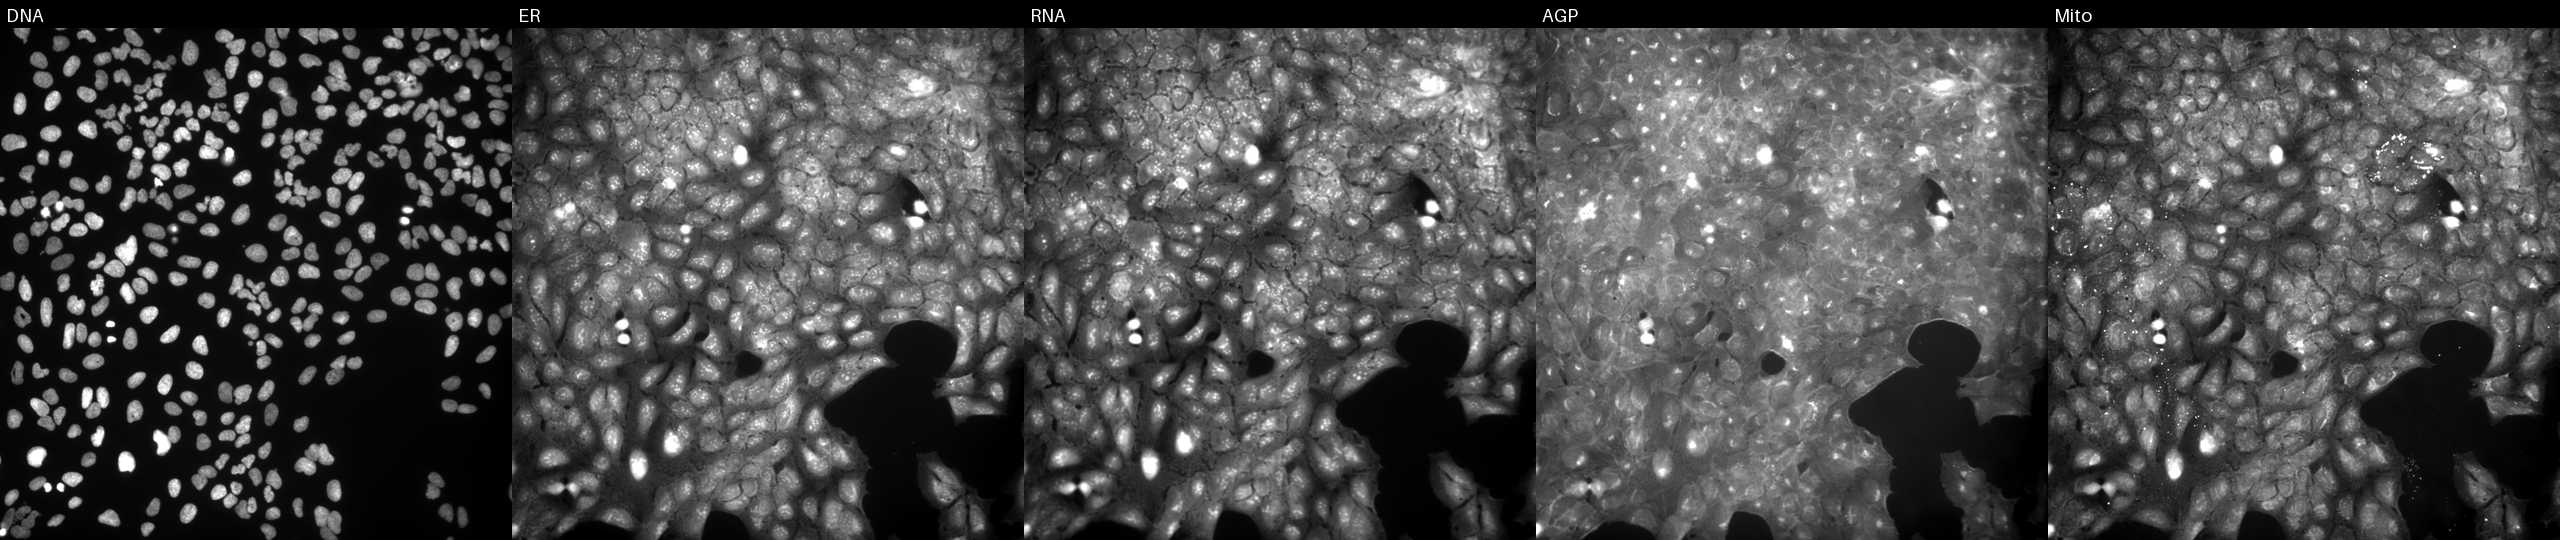
U2OS cells, Cell Painting assay, perturbed with a small-molecule compound (InChIKey BGZYPADYURYJQJ-UHFFFAOYSA-N). Channels (left→right): DNA, ER, RNA, AGP, and Mito. Each panel is percentile-stretched 16-bit fluorescence. Source 9, plate GR00003381, well M28.